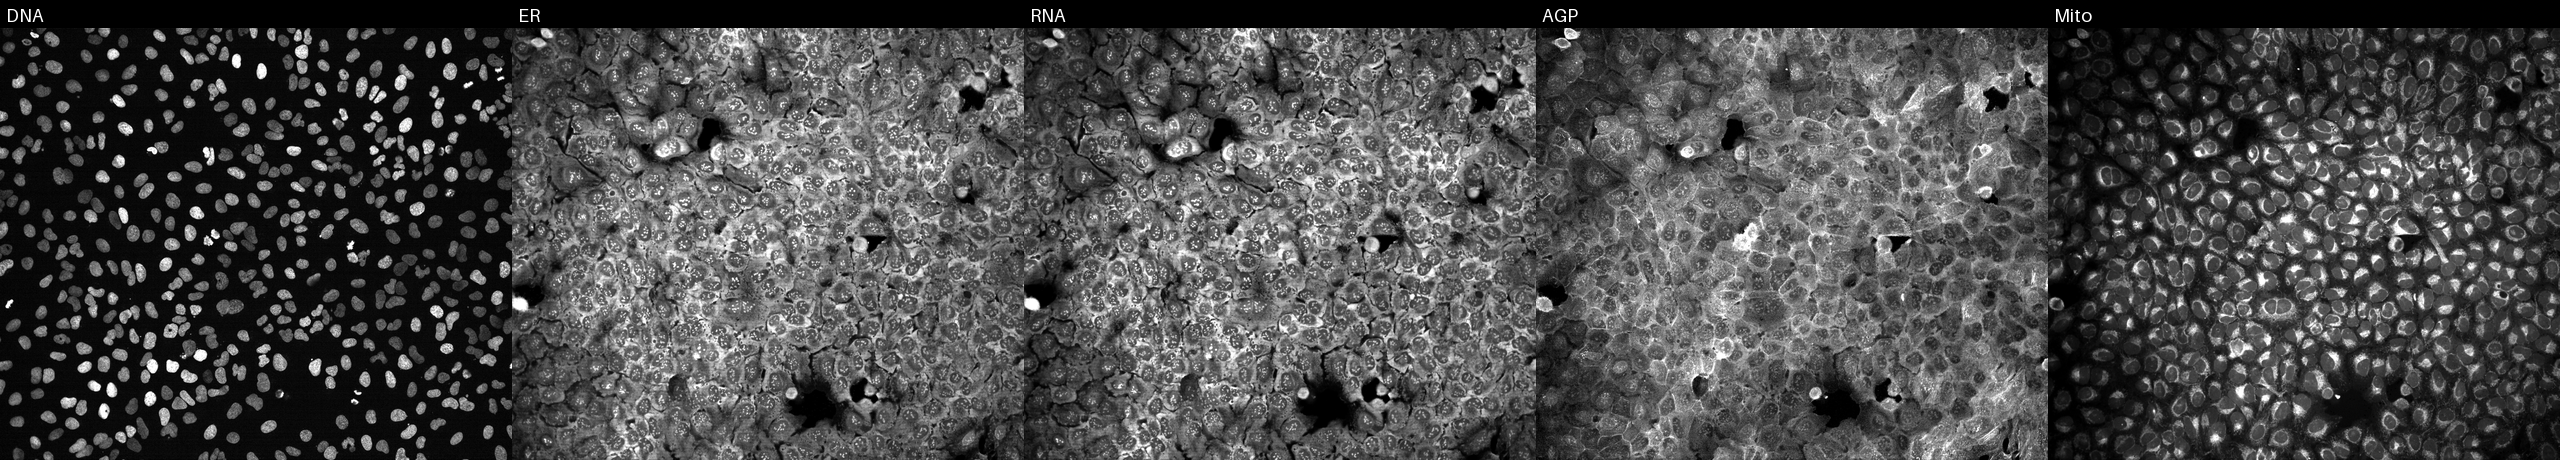
Five-channel Cell Painting image of U2OS cells with ST6GAL1 knocked out by CRISPR. From left to right: DNA, ER, RNA, AGP, and Mito.